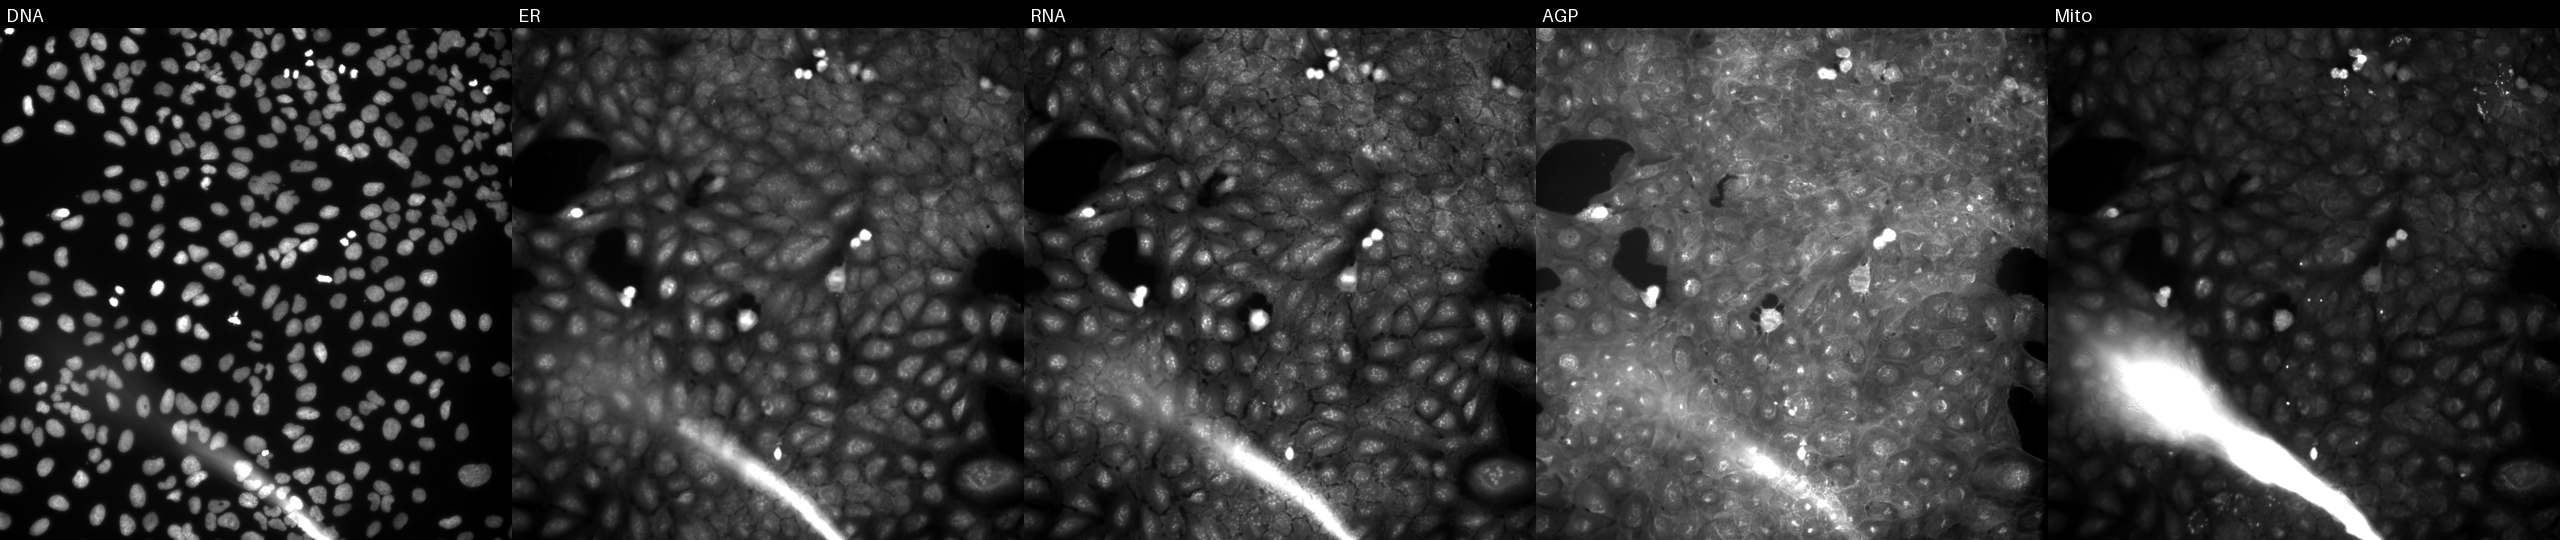
Five-channel Cell Painting image of U2OS cells treated with a small-molecule compound (InChIKey UCXWAMKRFSPWCE-UHFFFAOYSA-N) (JUMP id JCP2022_088386). Panels show, left to right, DNA, ER, RNA, AGP, and Mito. Source 9, plate GR00003382, well E33.